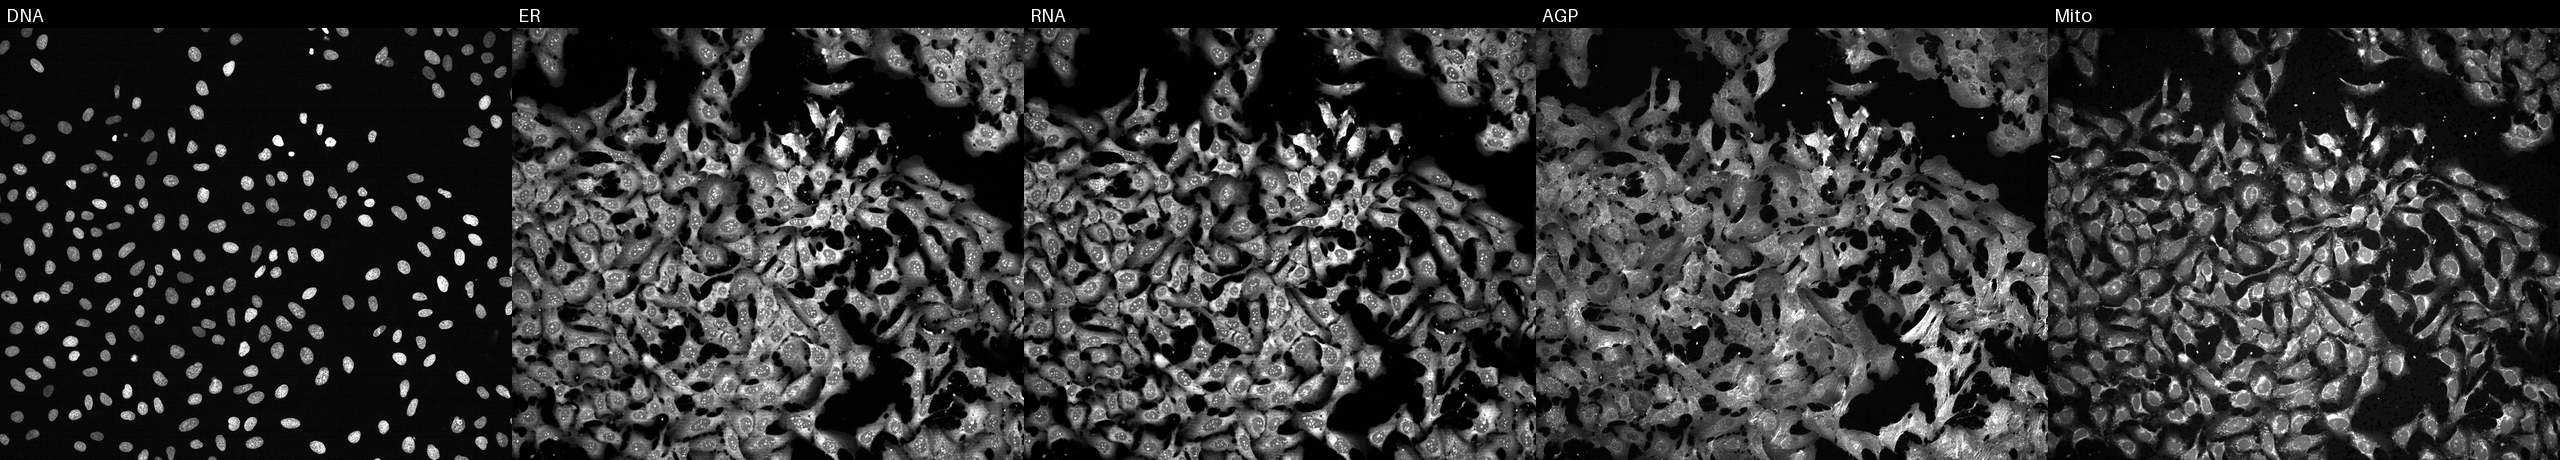
Five-channel Cell Painting image of U2OS cells exposed to the positive-control compound FK-866. Channels (left→right): Hoechst 33342, concanavalin A, SYTO 14, phalloidin and WGA, MitoTracker. Source 13, plate CP-CC9-R2-02, well D01.